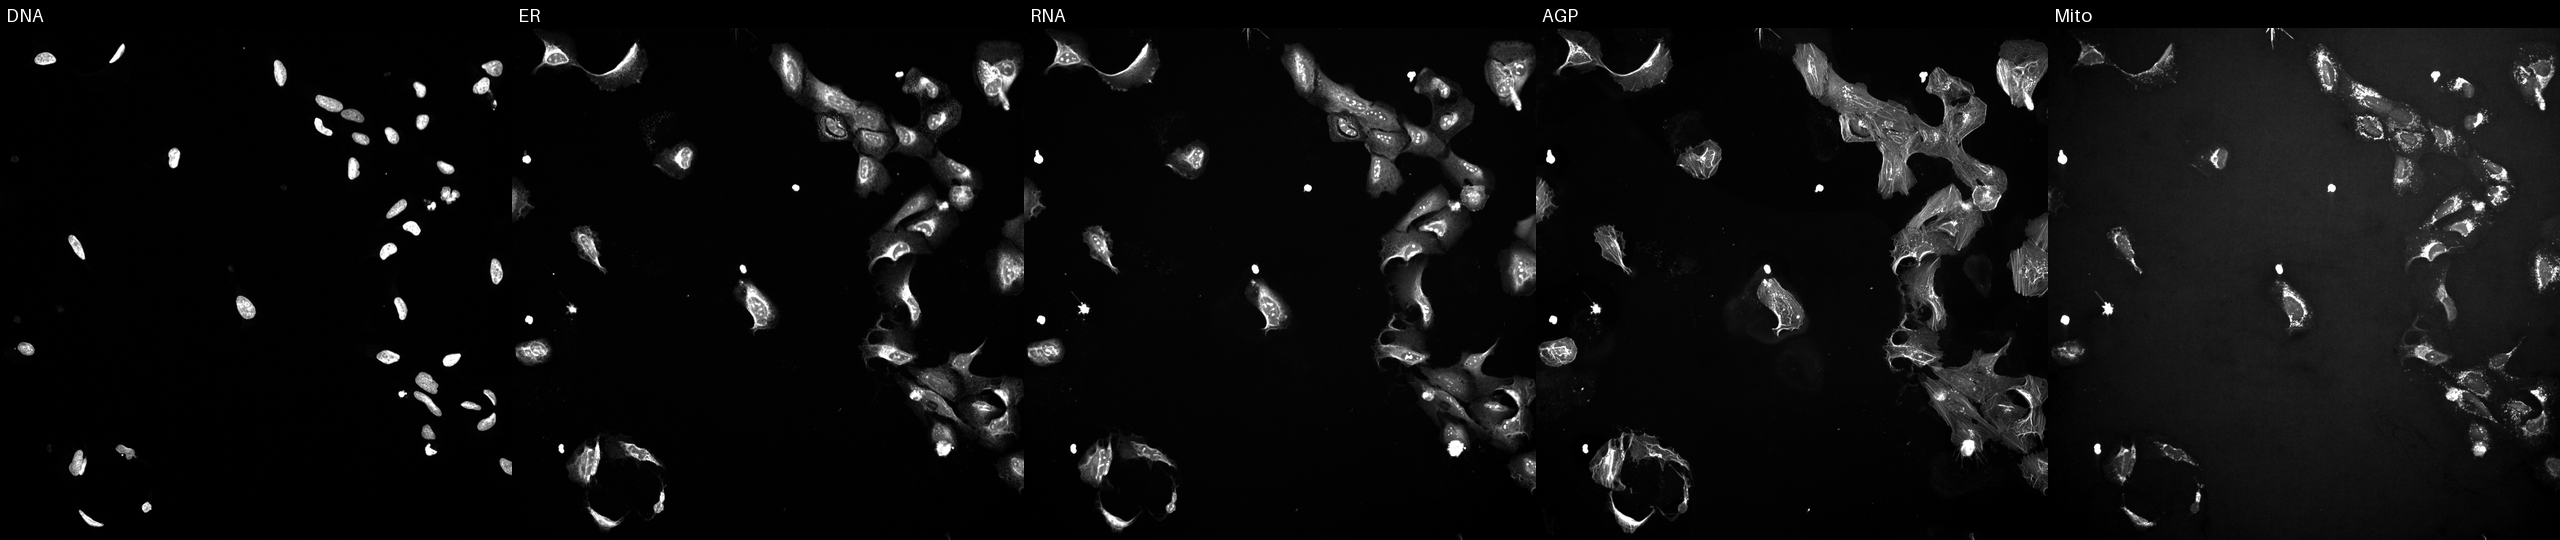
This image strip shows the five Cell Painting channels for a single field of U2OS cells exposed to the positive-control compound TC-S-7004 (JUMP id JCP2022_012818). From left to right: Hoechst 33342, concanavalin A, SYTO 14, phalloidin and WGA, MitoTracker. Source 10, plate Dest210531-152324, well D24.